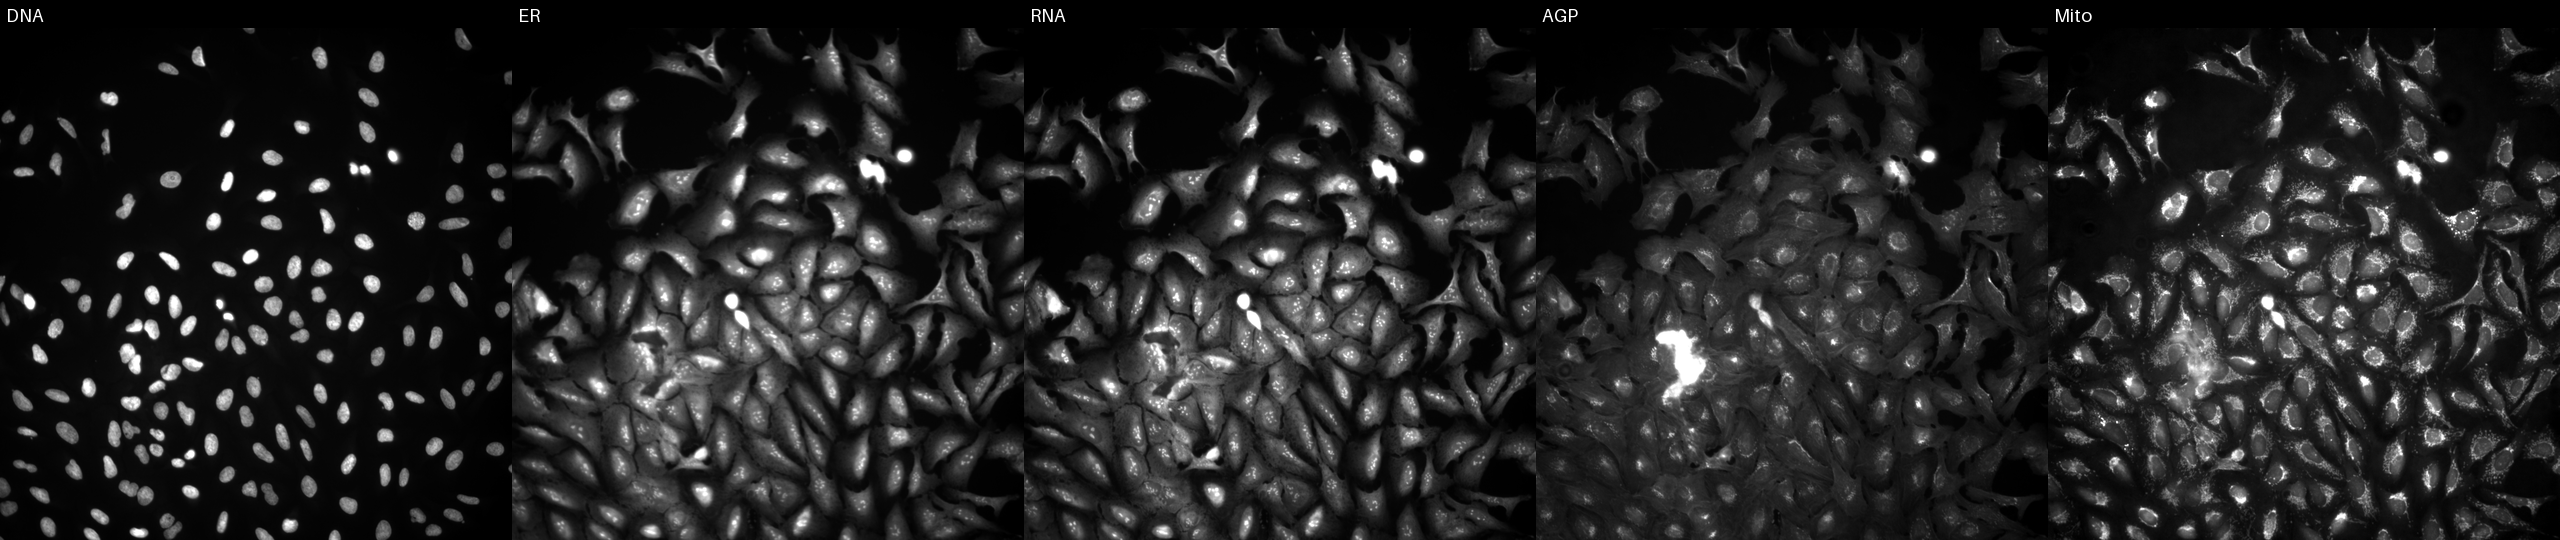
This image strip shows the five Cell Painting channels for a single field of U2OS cells transduced with an ORF construct for RNF166. Channels (left→right): Hoechst 33342, concanavalin A, SYTO 14, phalloidin and WGA, MitoTracker.